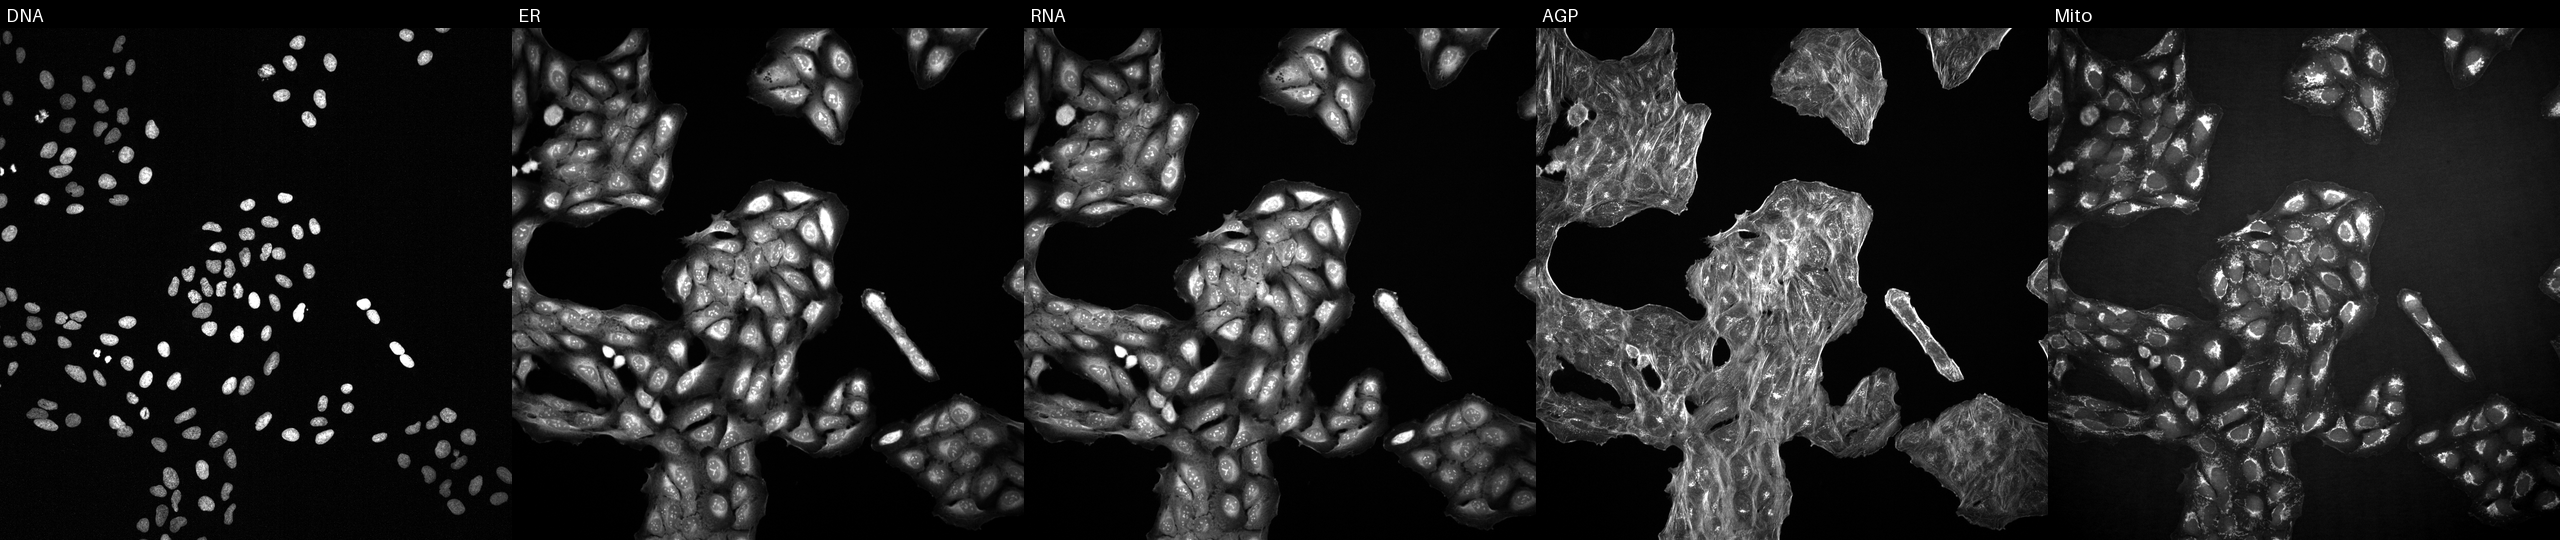
JUMP Cell Painting — COMPOUND plate. U2OS cells with an unidentified perturbation (not annotated in JUMP metadata). From left to right: Hoechst 33342, concanavalin A, SYTO 14, phalloidin and WGA, MitoTracker.